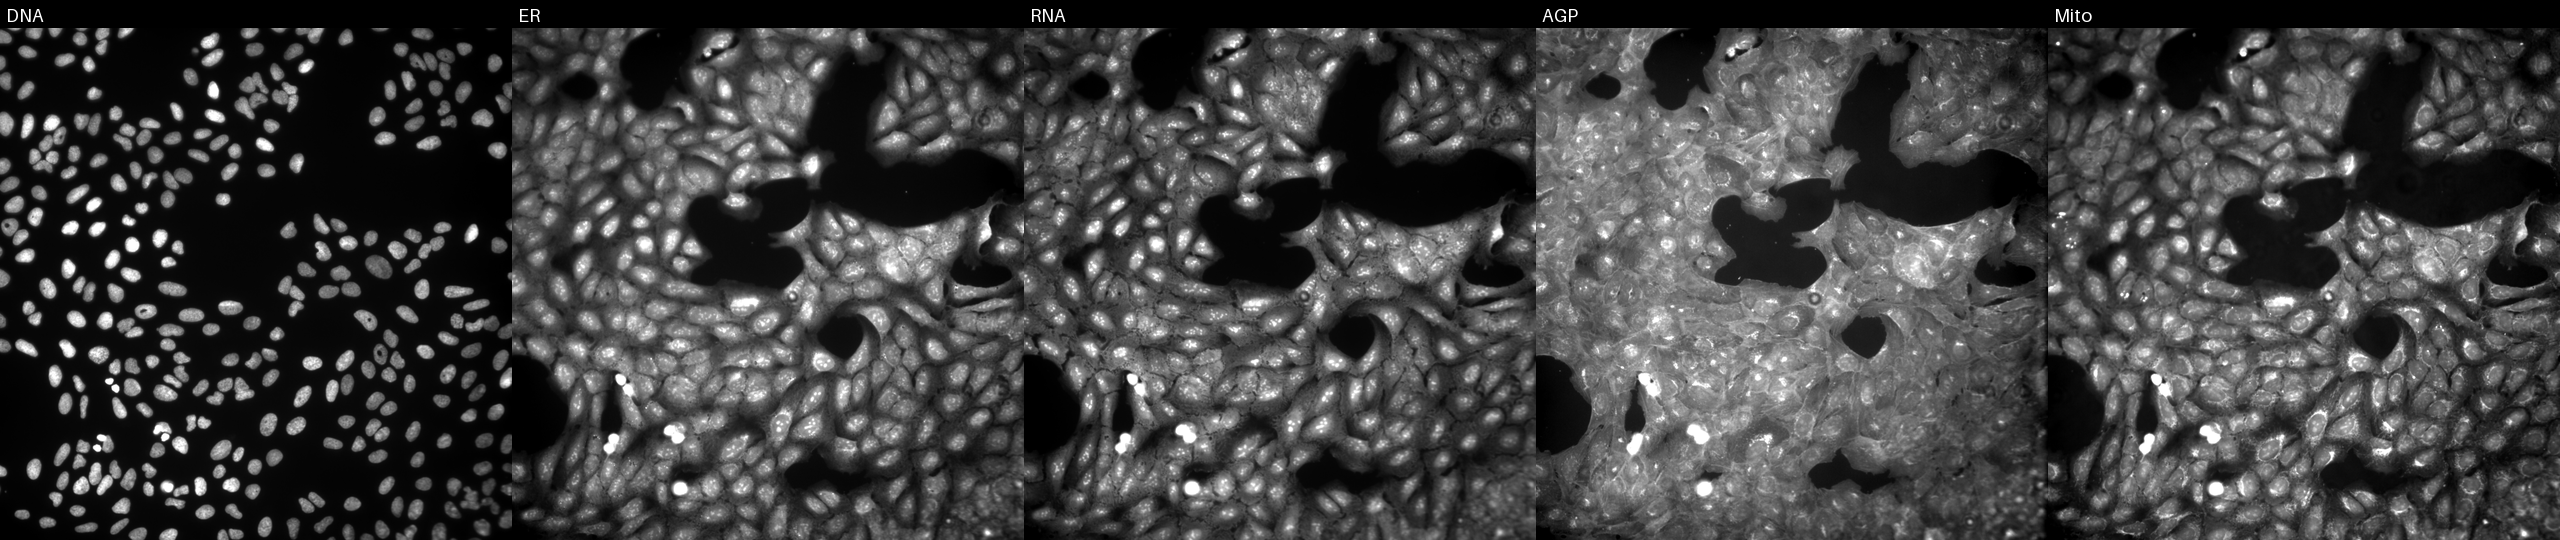
High-content fluorescence microscopy (Cell Painting). Cell line: U2OS. Perturbation: exposed to a small-molecule compound (InChIKey ISGXBYOWODWLLW-UHFFFAOYSA-N). Panels show, left to right, Hoechst 33342, concanavalin A, SYTO 14, phalloidin and WGA, MitoTracker.